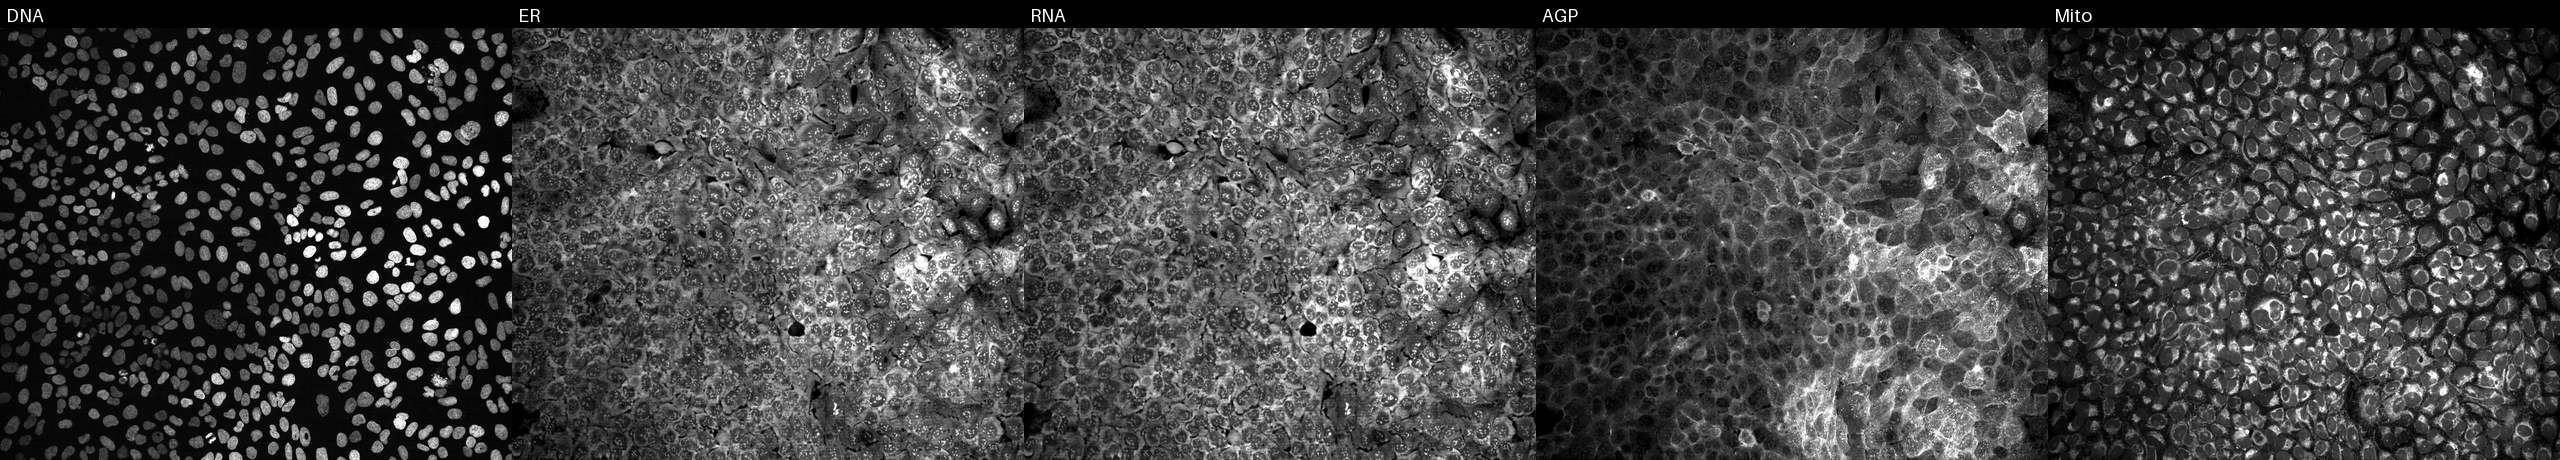
Channels (left→right): Hoechst 33342, concanavalin A, SYTO 14, phalloidin and WGA, MitoTracker. U2OS osteosarcoma cells exposed to the positive-control compound dexamethasone. Cell Painting assay, JUMP-CP dataset.